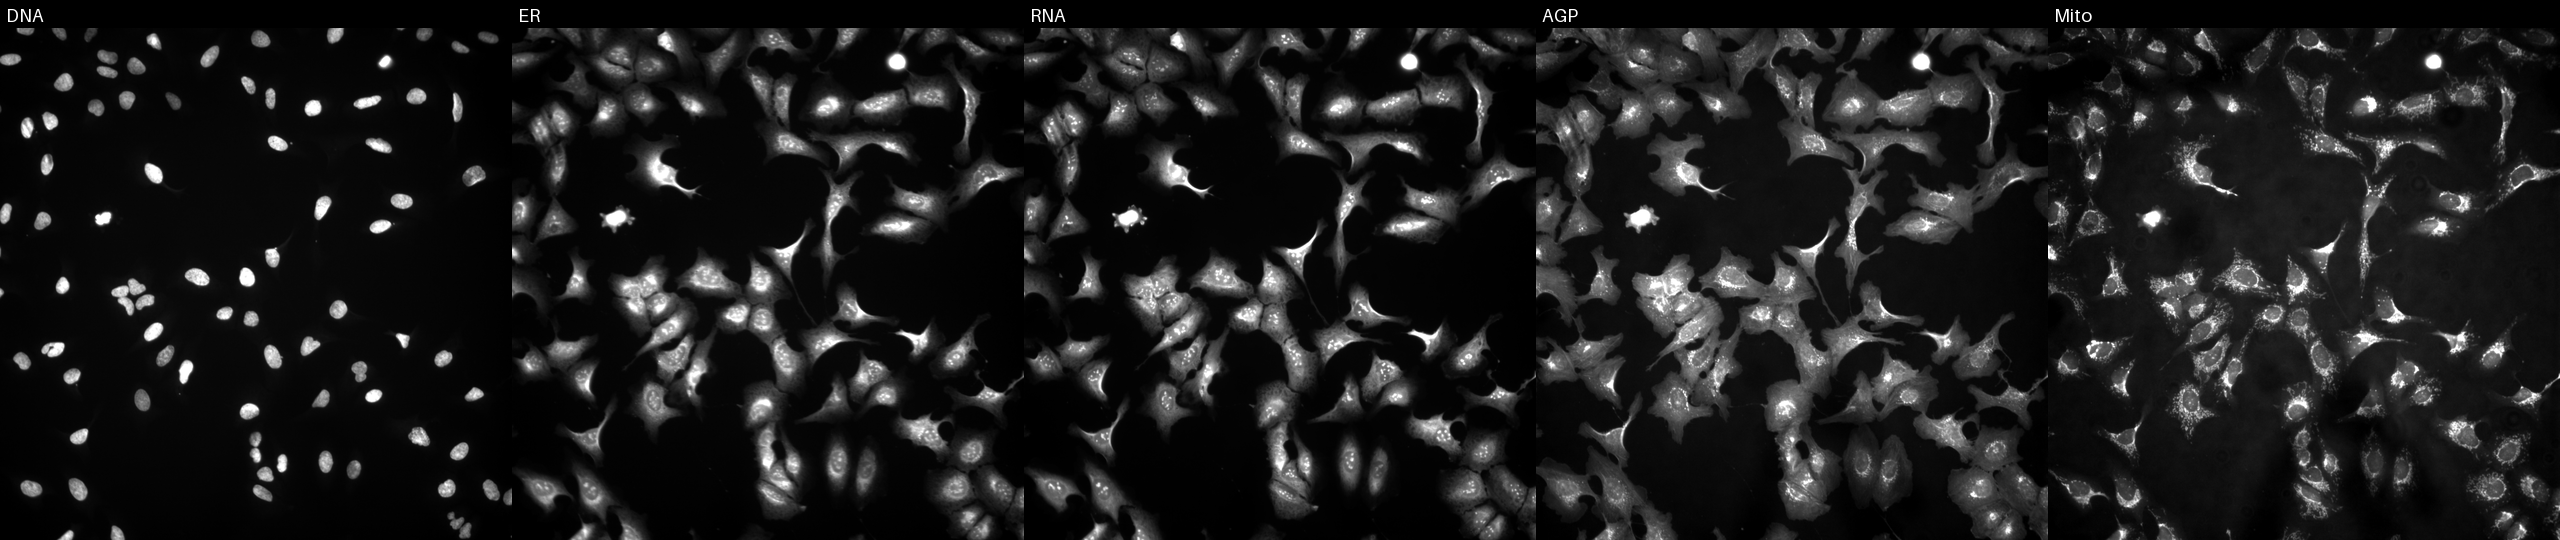
U2OS cells, Cell Painting assay, transduced with an ORF construct for DCAF7. The five panels, left to right, show Hoechst 33342, concanavalin A, SYTO 14, phalloidin and WGA, MitoTracker. Each panel is percentile-stretched 16-bit fluorescence.